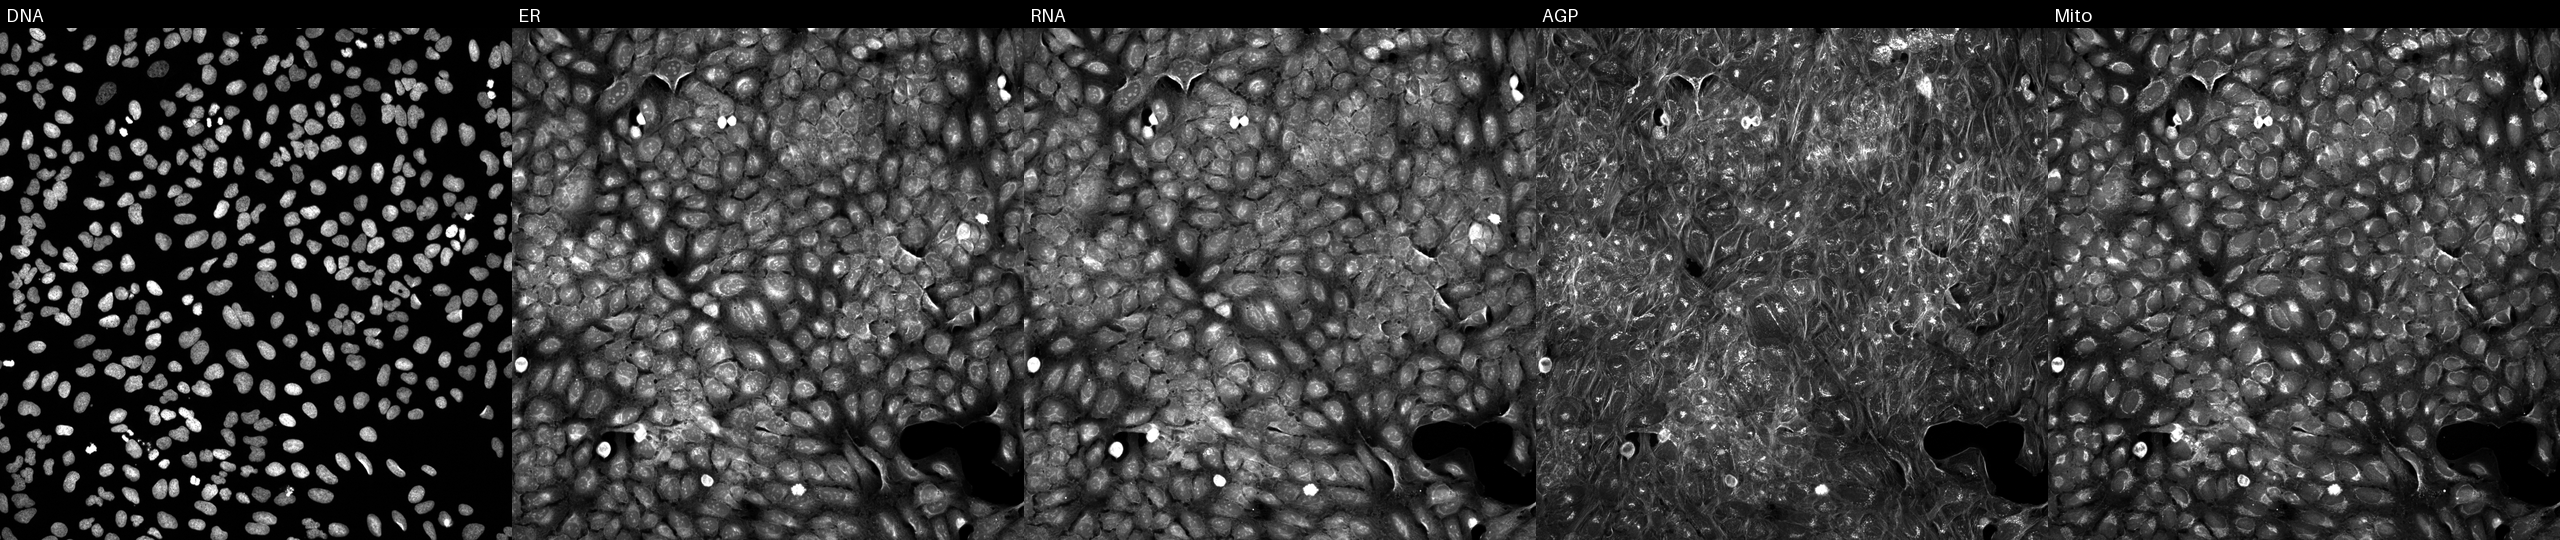
High-content fluorescence microscopy (Cell Painting). Cell line: U2OS. Perturbation: perturbed with a small-molecule compound. Panels show, left to right, Hoechst 33342, concanavalin A, SYTO 14, phalloidin and WGA, MitoTracker.